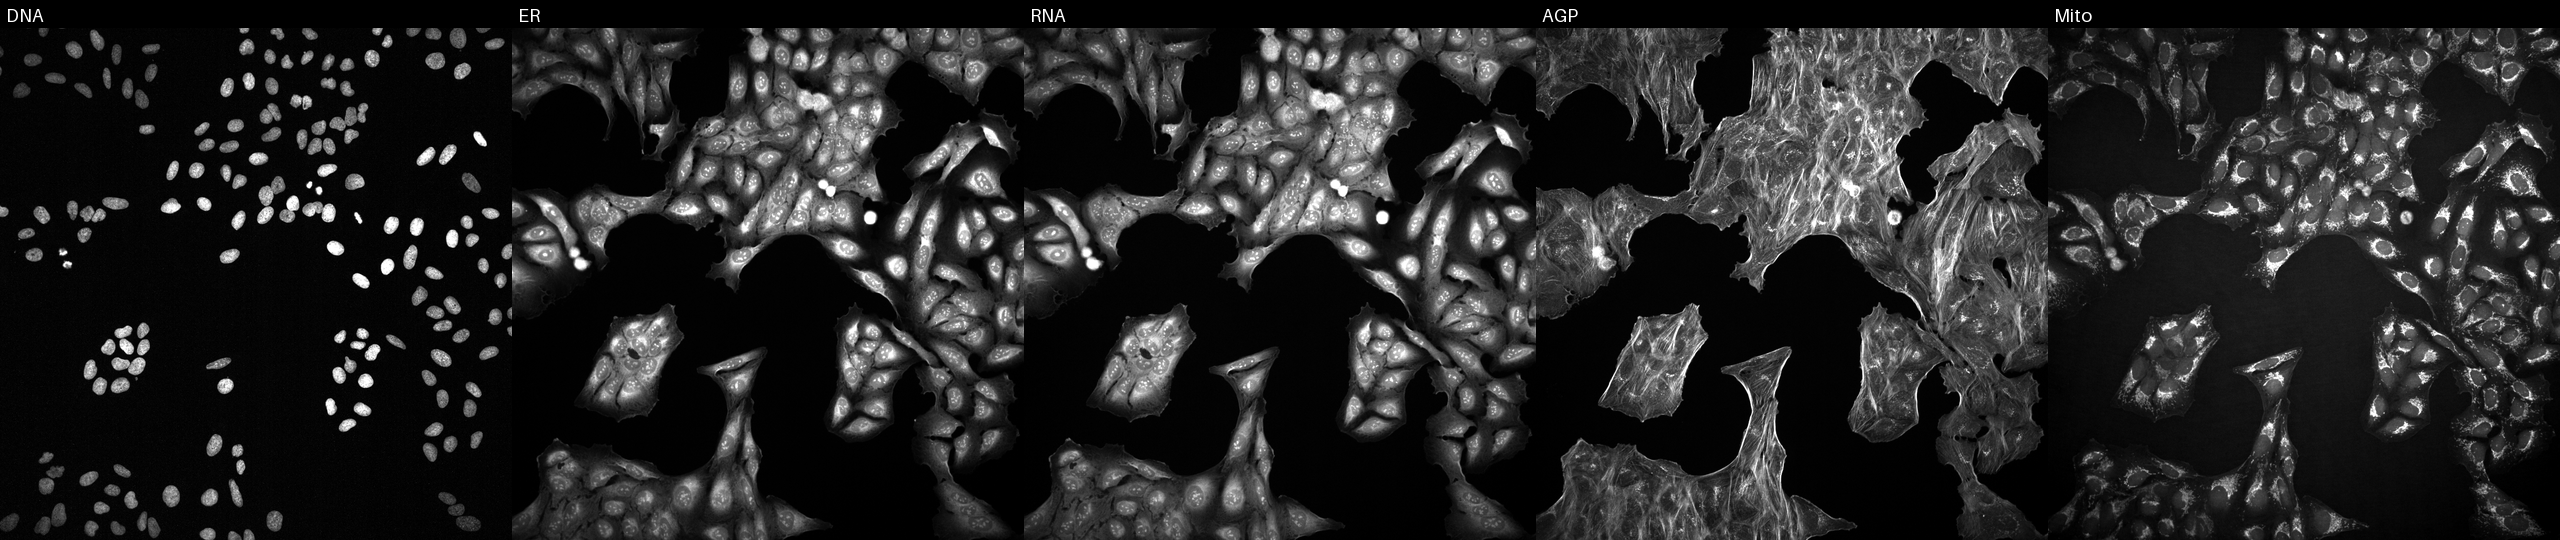
JUMP Cell Painting — COMPOUND plate. U2OS cells with an unidentified perturbation (not annotated in JUMP metadata). The five panels, left to right, show Hoechst 33342, concanavalin A, SYTO 14, phalloidin and WGA, MitoTracker. Source 2, plate 1053601756, well F04.